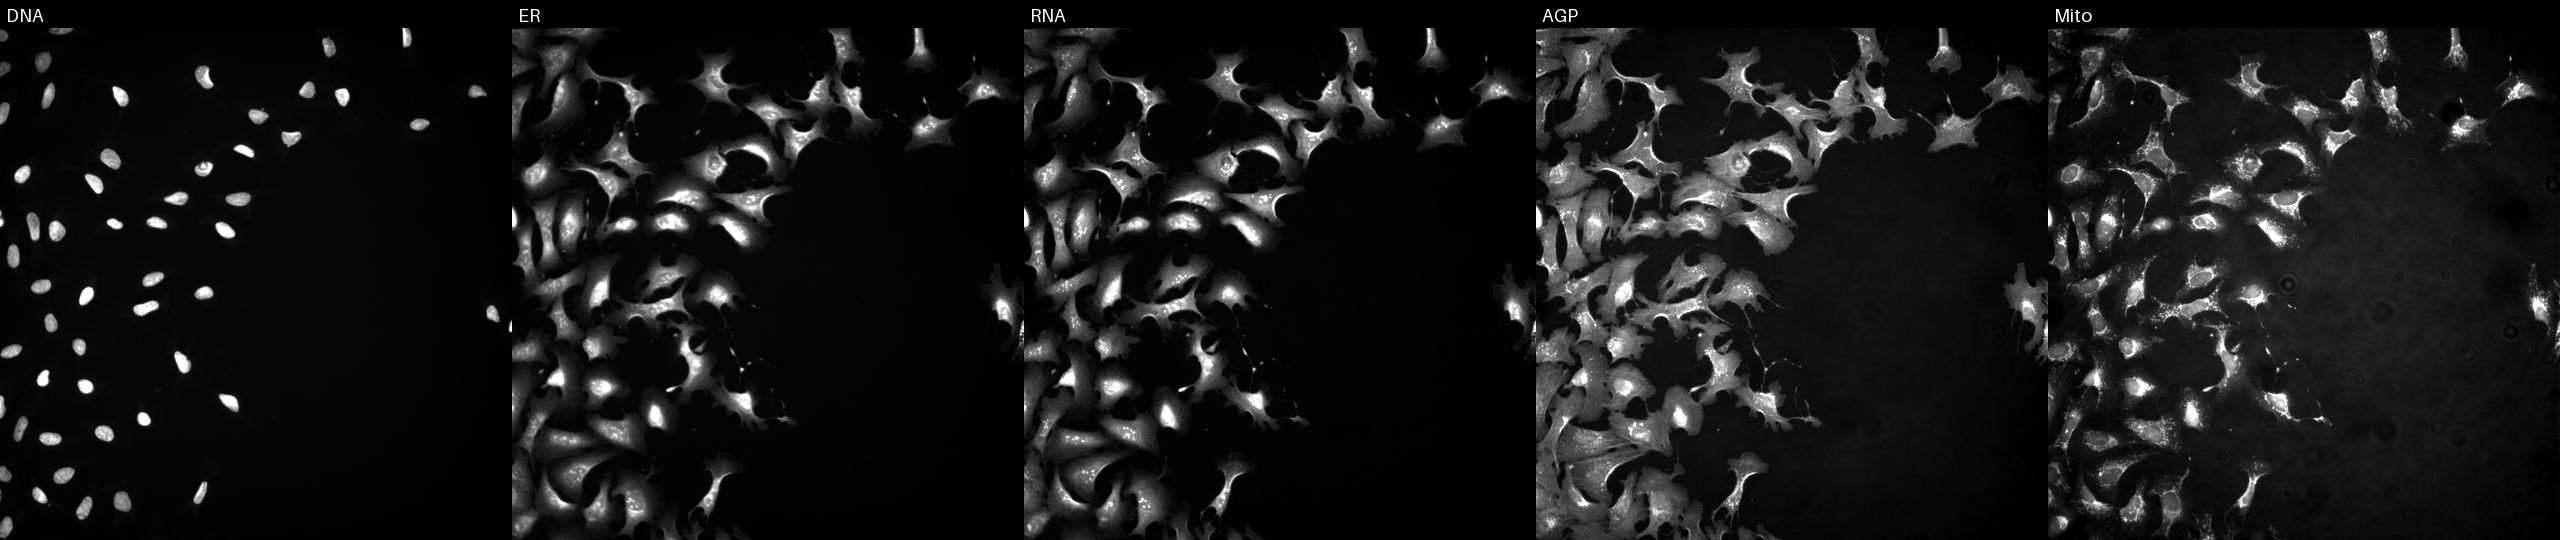
From left to right: Hoechst 33342, concanavalin A, SYTO 14, phalloidin and WGA, MitoTracker. U2OS osteosarcoma cells transduced with an ORF construct for ADK. Cell Painting assay, JUMP-CP dataset. Source 4, plate BR00123945, well F02.